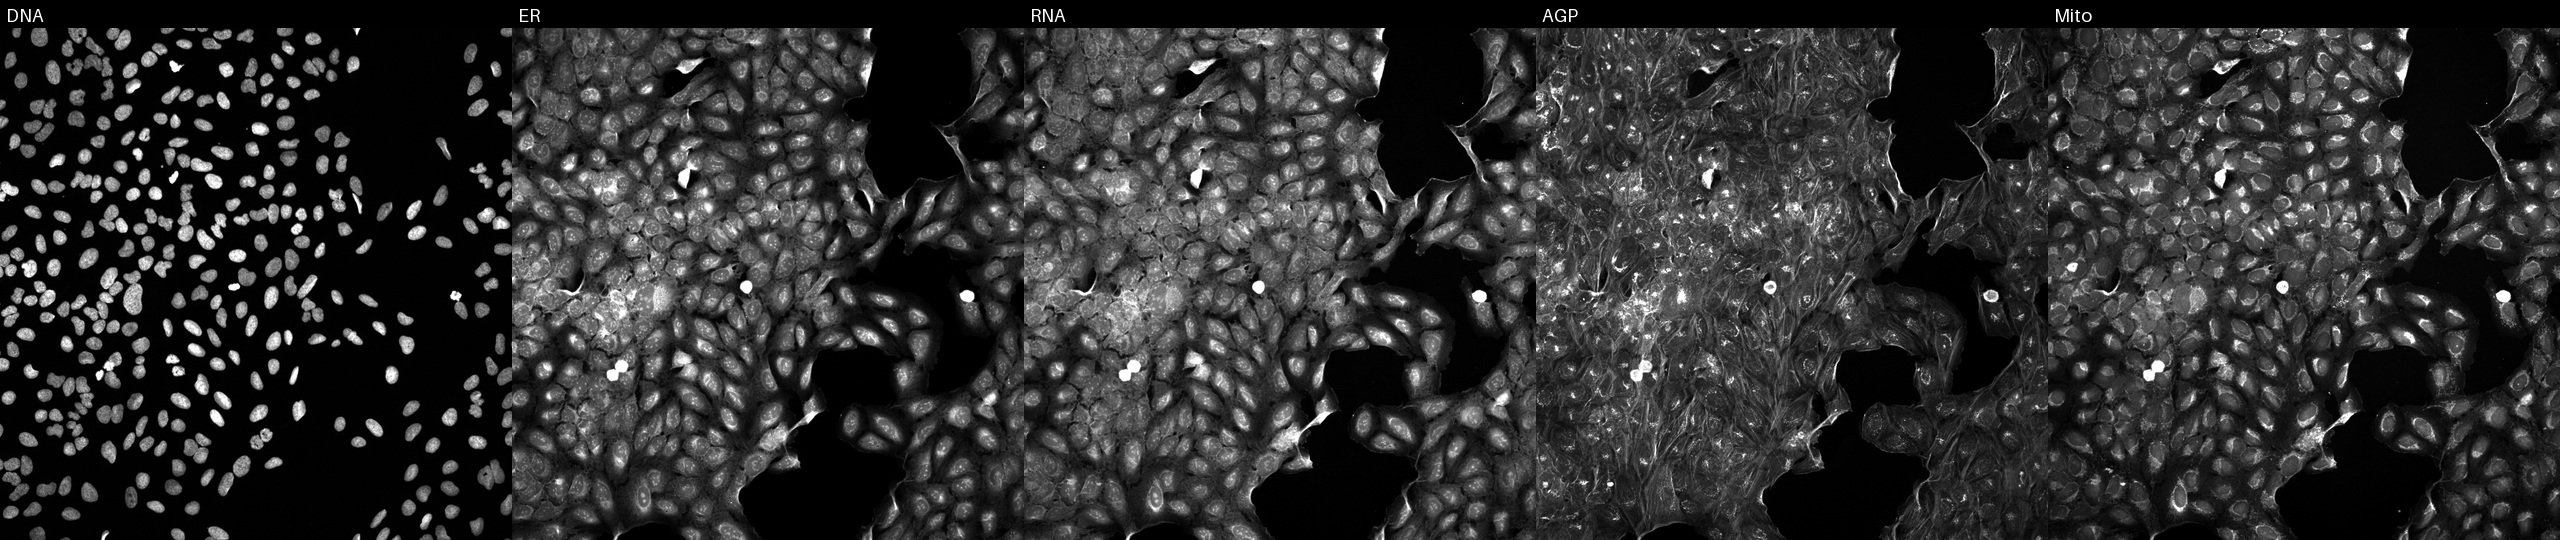
U2OS cells, Cell Painting assay, treated with a small-molecule compound. From left to right: DNA, ER, RNA, AGP, and Mito. Each panel is percentile-stretched 16-bit fluorescence.